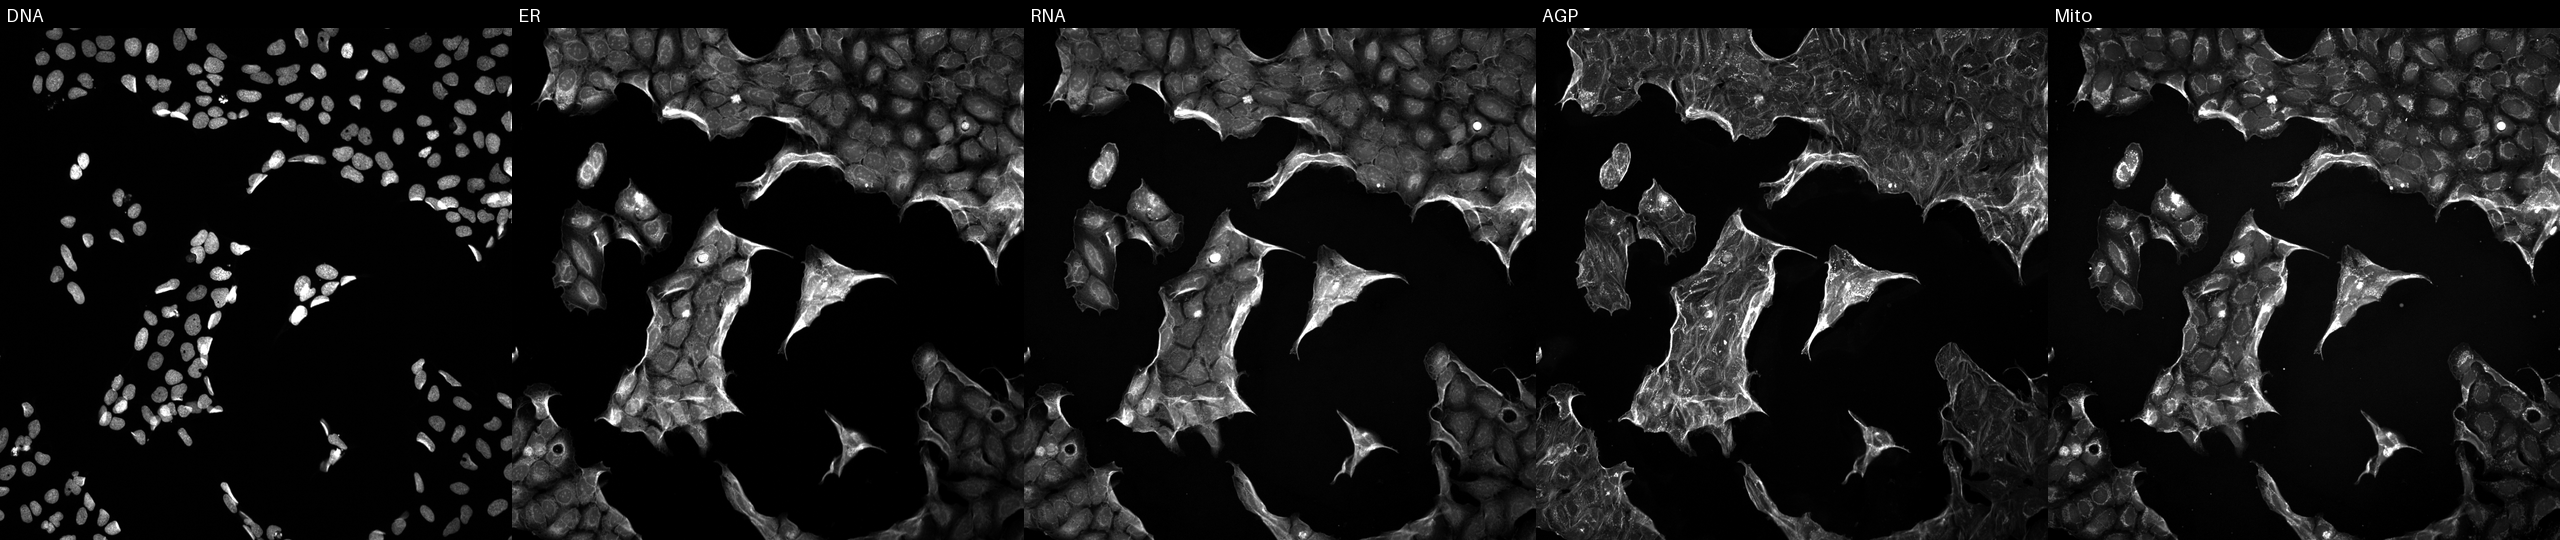
JUMP Cell Painting — TARGET2 plate. U2OS cells perturbed with a small-molecule compound (InChIKey XXJWYDDUDKYVKI-UHFFFAOYSA-N). Channels (left→right): DNA (nuclei); ER (endoplasmic reticulum); RNA (nucleoli and cytoplasmic RNA); AGP (actin cytoskeleton, Golgi, and plasma membrane); Mito (mitochondria). Source 5, plate ACPJUM051, well M20.